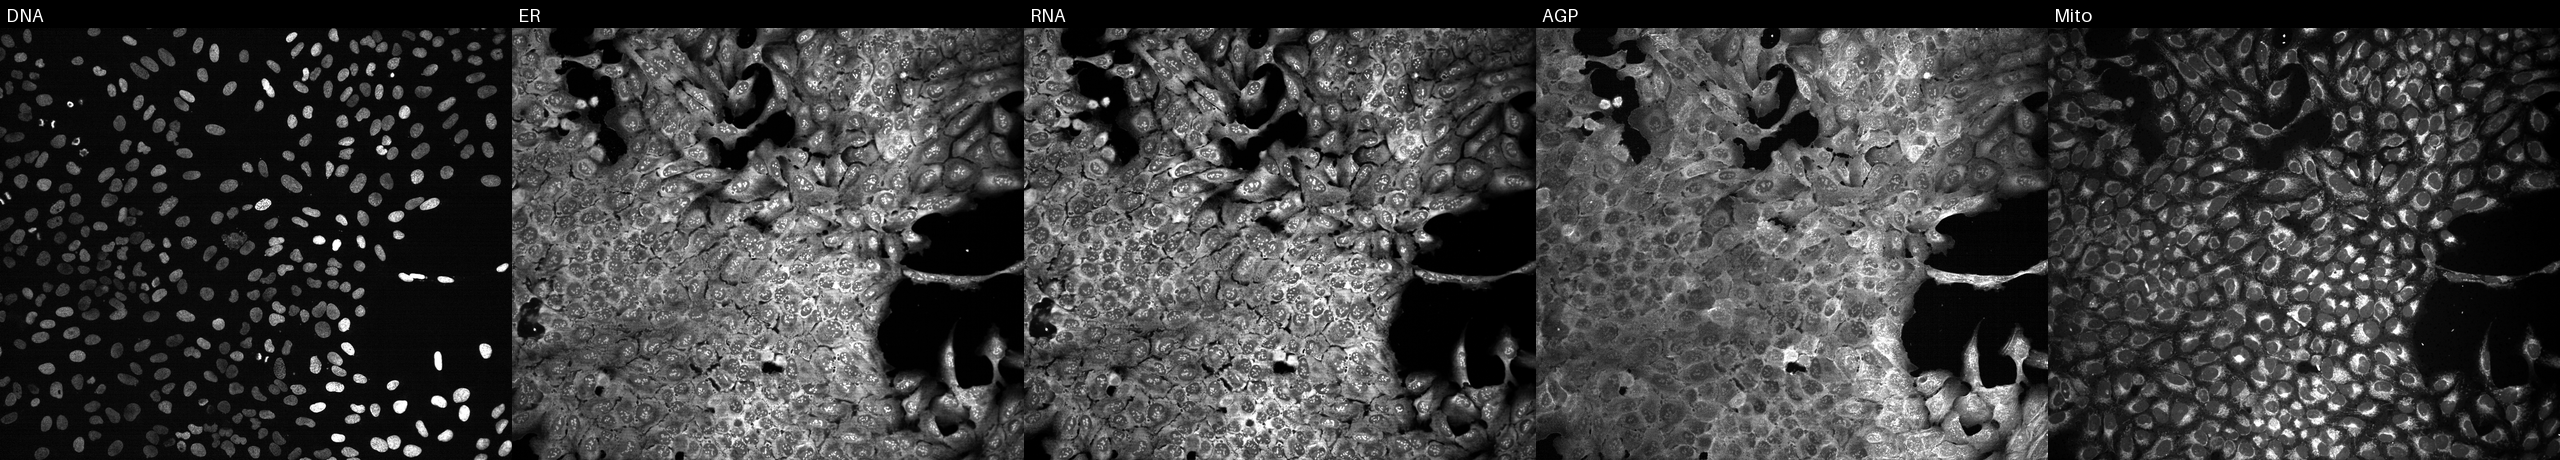
This image strip shows the five Cell Painting channels for a single field of U2OS cells following CRISPR knockout of IDO1 (JUMP id JCP2022_803328). From left to right: DNA (nuclei); ER (endoplasmic reticulum); RNA (nucleoli and cytoplasmic RNA); AGP (actin cytoskeleton, Golgi, and plasma membrane); Mito (mitochondria). Source 13, plate CP-CC9-R3-01, well F03.